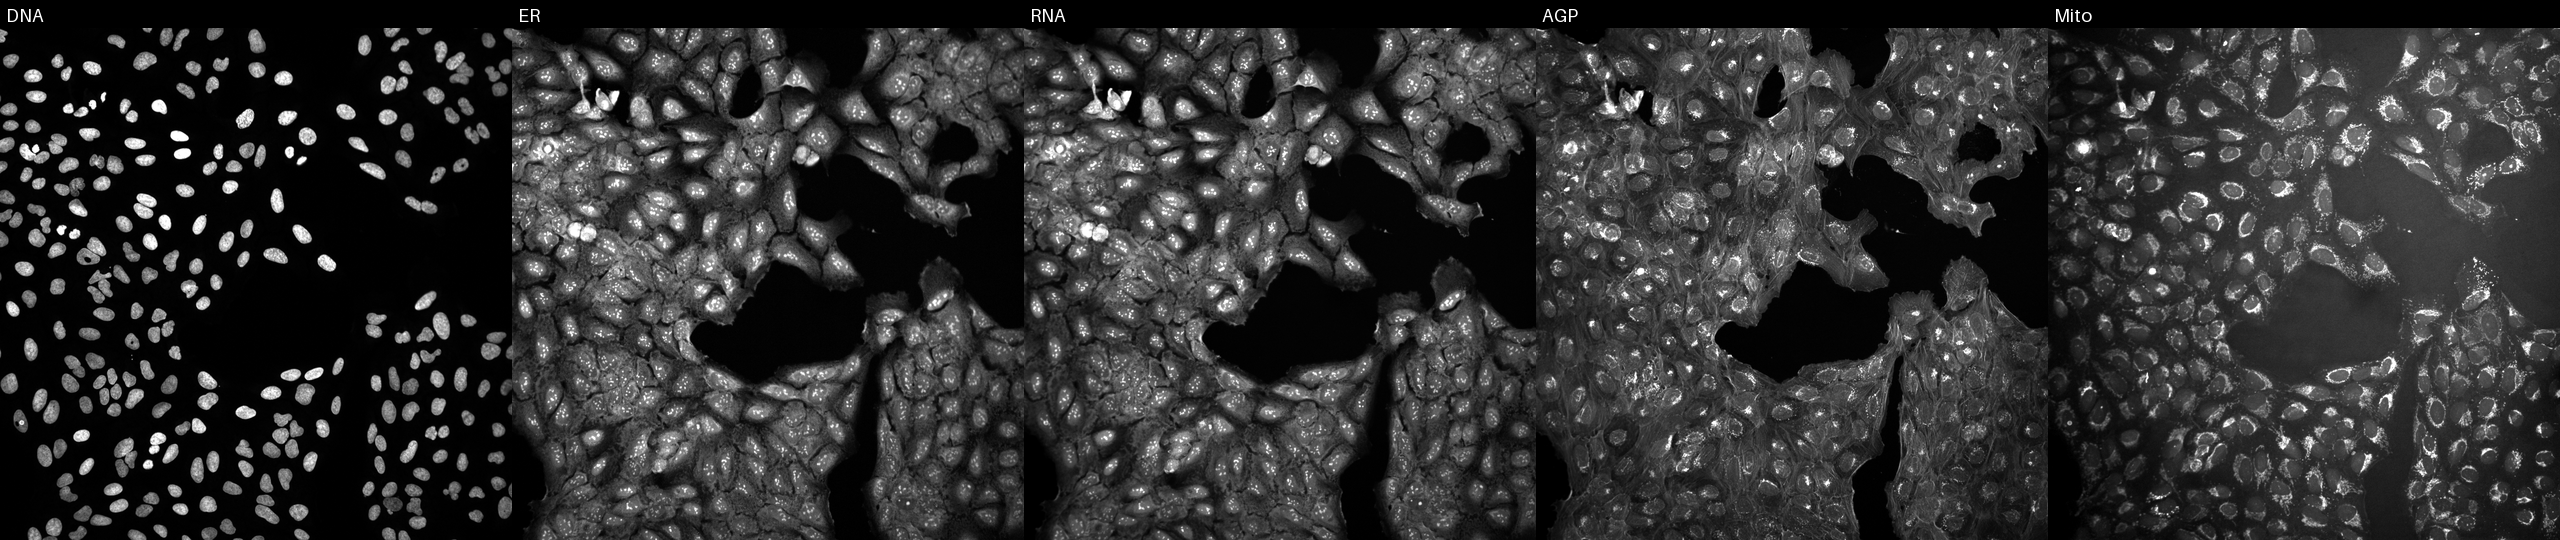
U2OS cells, Cell Painting assay, in an empty control well (no perturbation) (JUMP id JCP2022_999999). From left to right: Hoechst 33342, concanavalin A, SYTO 14, phalloidin and WGA, MitoTracker. Each panel is percentile-stretched 16-bit fluorescence. Source 10, plate Dest210531-152149, well B20.